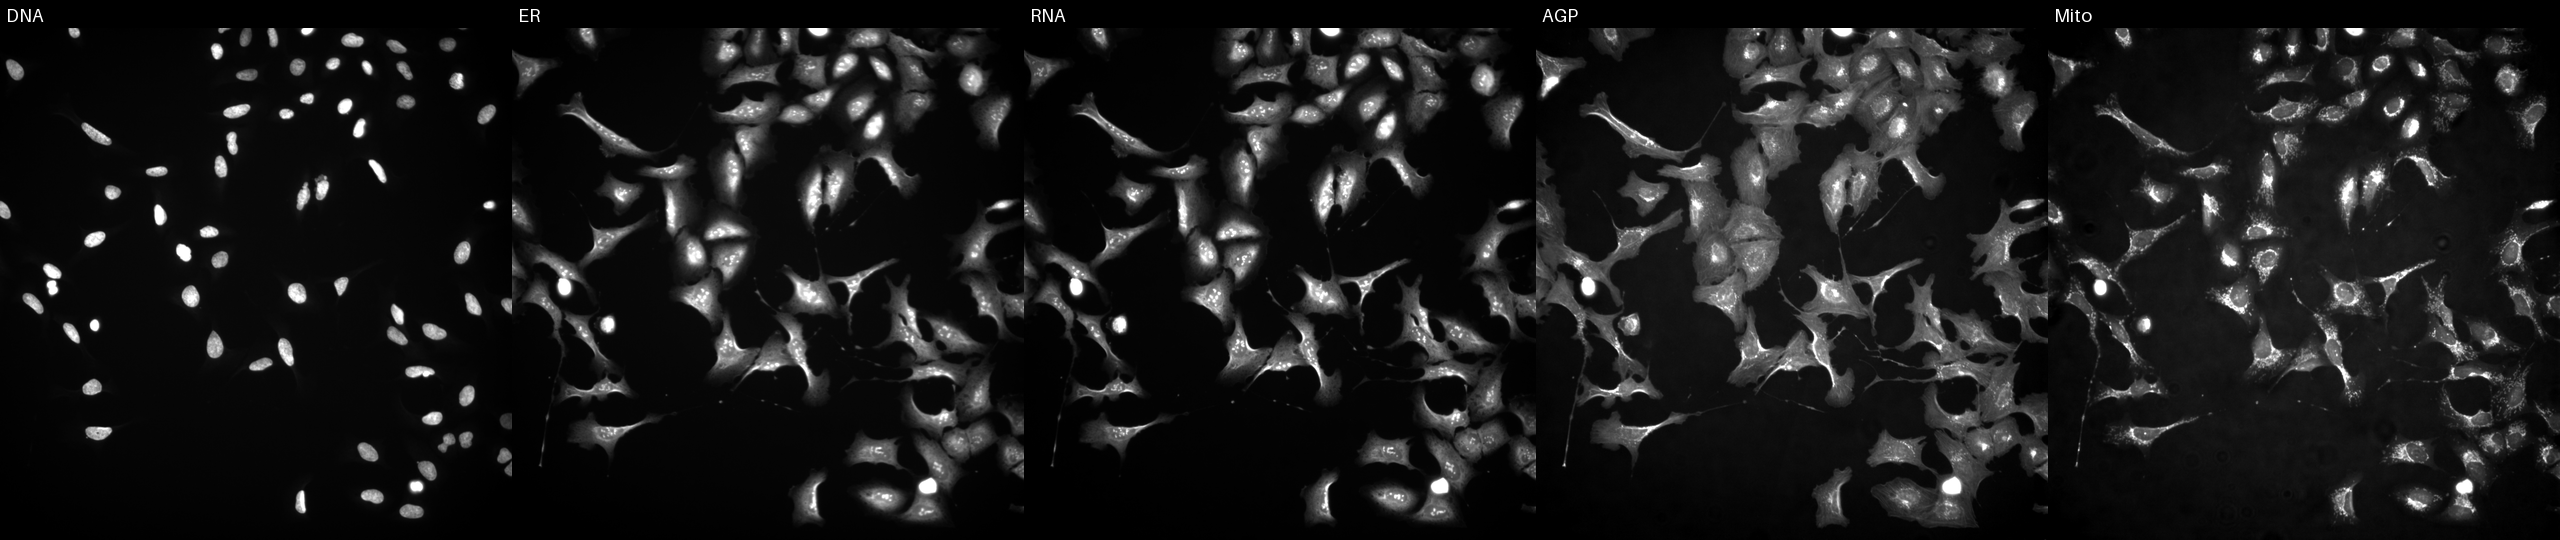
JUMP Cell Painting — ORF plate. U2OS cells overexpressing HSF5 via ORF transduction (JUMP id JCP2022_912220). From left to right: DNA, ER, RNA, AGP, and Mito. Source 4, plate BR00117035, well K12.